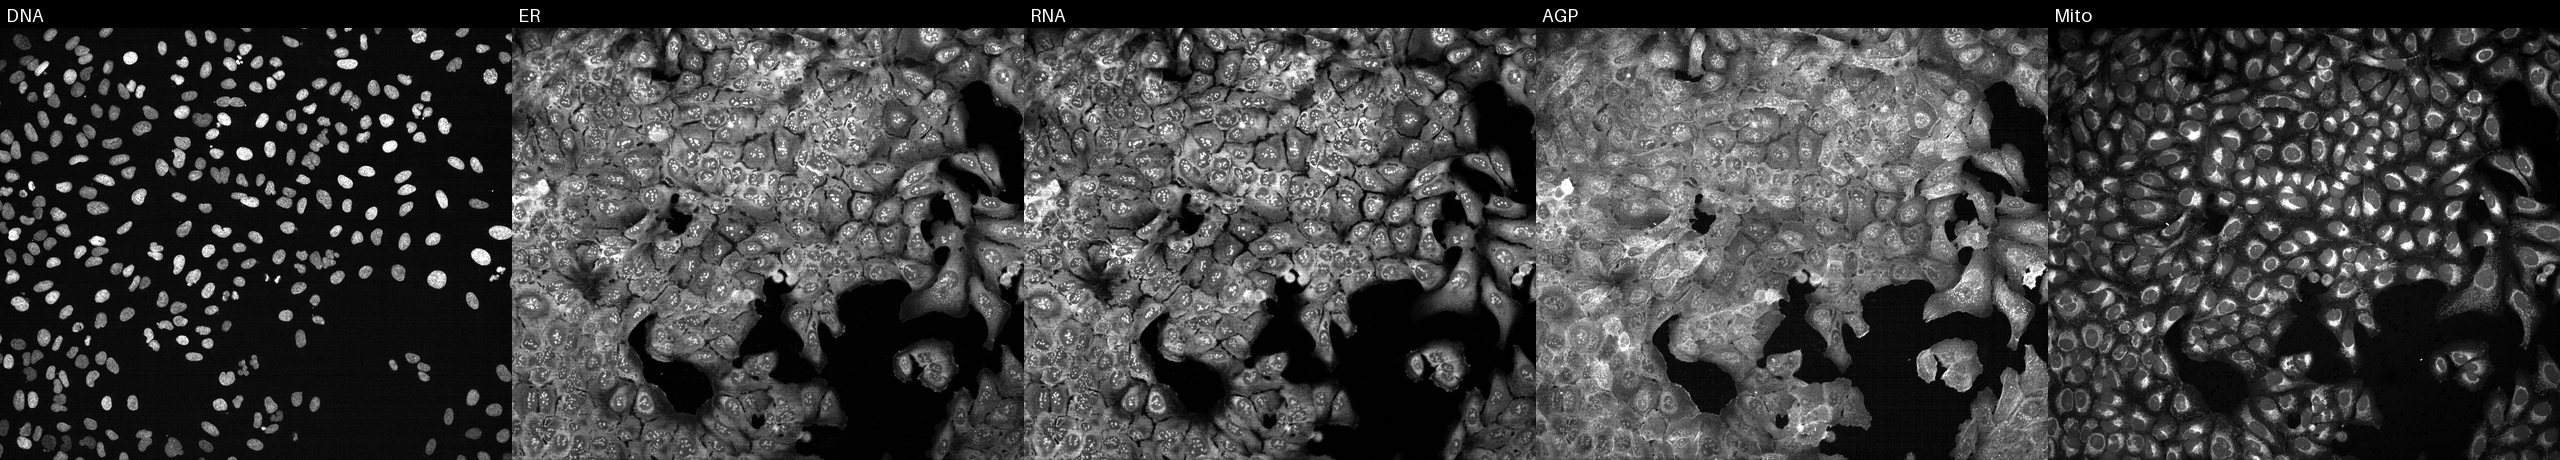
JUMP Cell Painting — CRISPR plate. U2OS cells CRISPR-edited to disrupt HSD17B13 (JUMP id JCP2022_803243). From left to right: DNA, ER, RNA, AGP, and Mito.